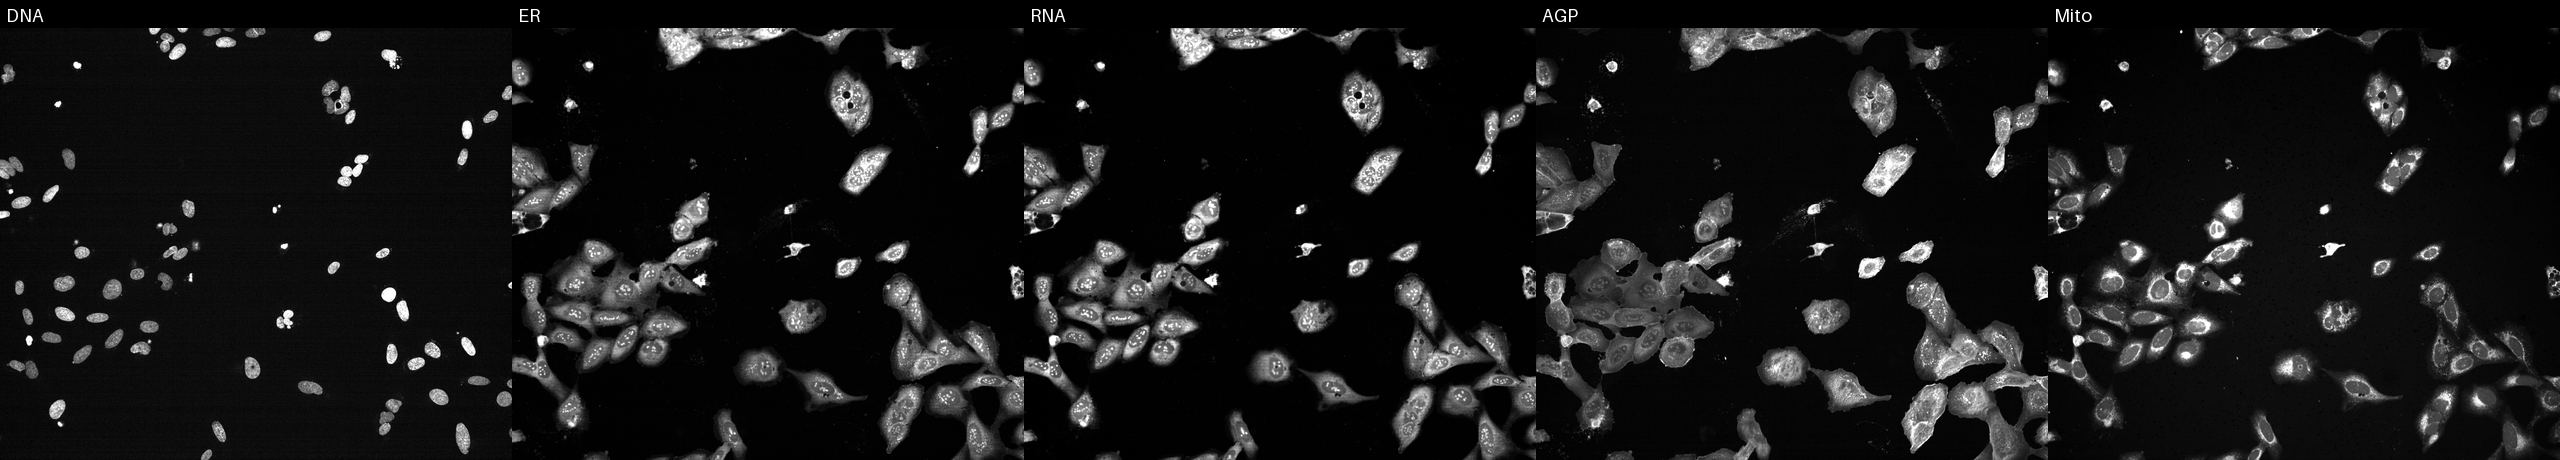
High-content fluorescence microscopy (Cell Painting). Cell line: U2OS. Perturbation: following CRISPR knockout of PSMB2. The five panels, left to right, show Hoechst 33342, concanavalin A, SYTO 14, phalloidin and WGA, MitoTracker. Source 13, plate CP-CC9-R6-19, well N07.